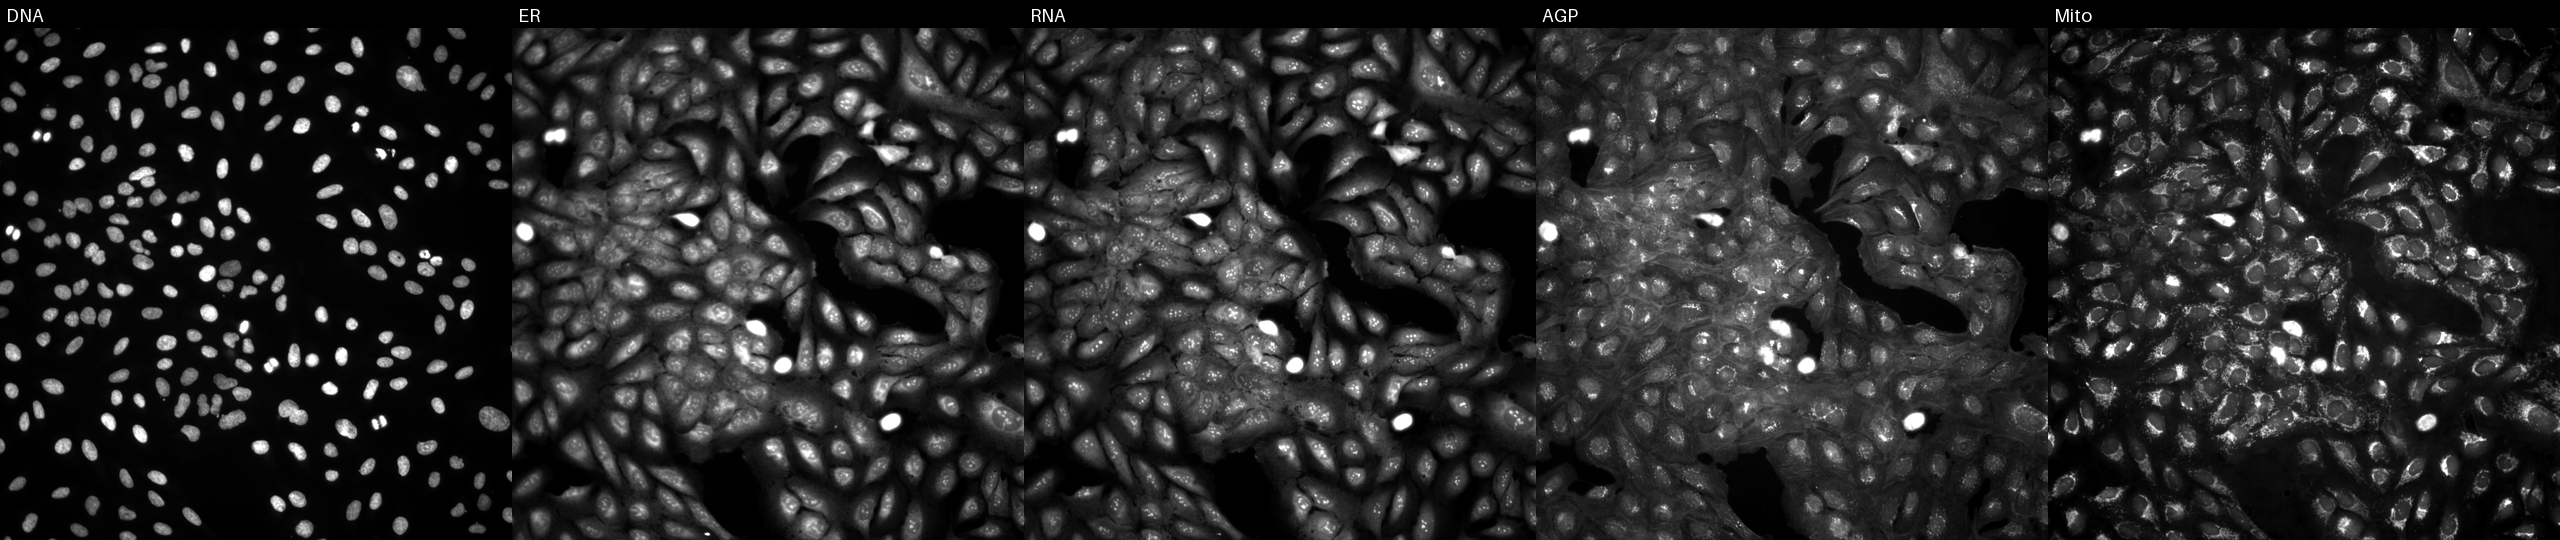
U2OS cells, Cell Painting assay, in an empty control well (no perturbation) (JUMP id JCP2022_999999). Channels (left→right): Hoechst 33342, concanavalin A, SYTO 14, phalloidin and WGA, MitoTracker. Each panel is percentile-stretched 16-bit fluorescence.